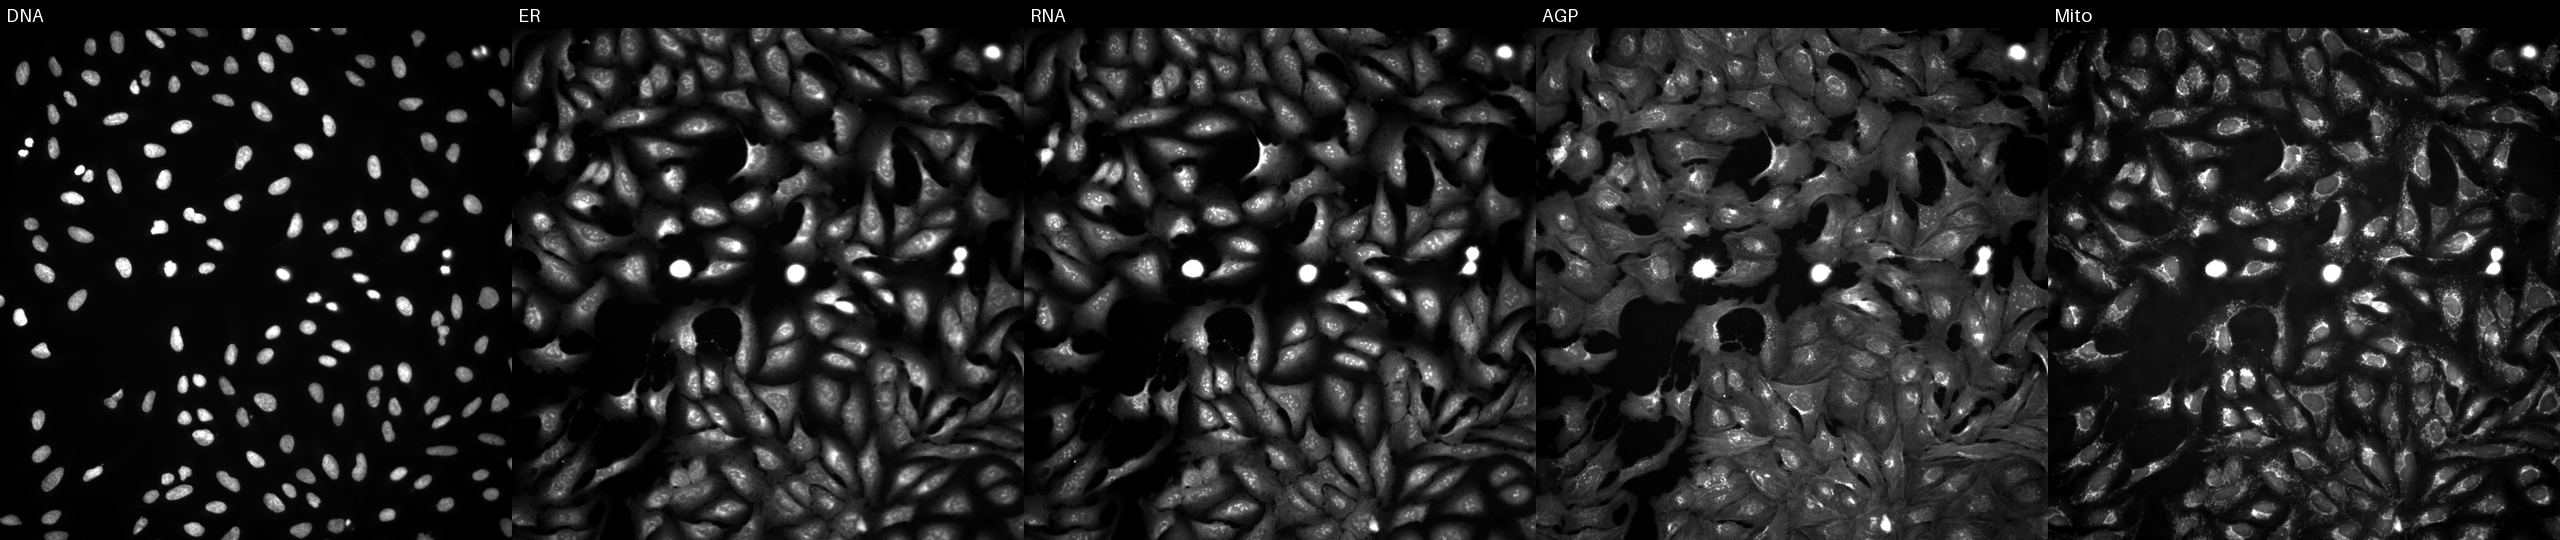
From left to right: Hoechst 33342, concanavalin A, SYTO 14, phalloidin and WGA, MitoTracker. U2OS osteosarcoma cells overexpressing JAK1 via ORF transduction. Cell Painting assay, JUMP-CP dataset. Source 4, plate BR00123945, well M24.